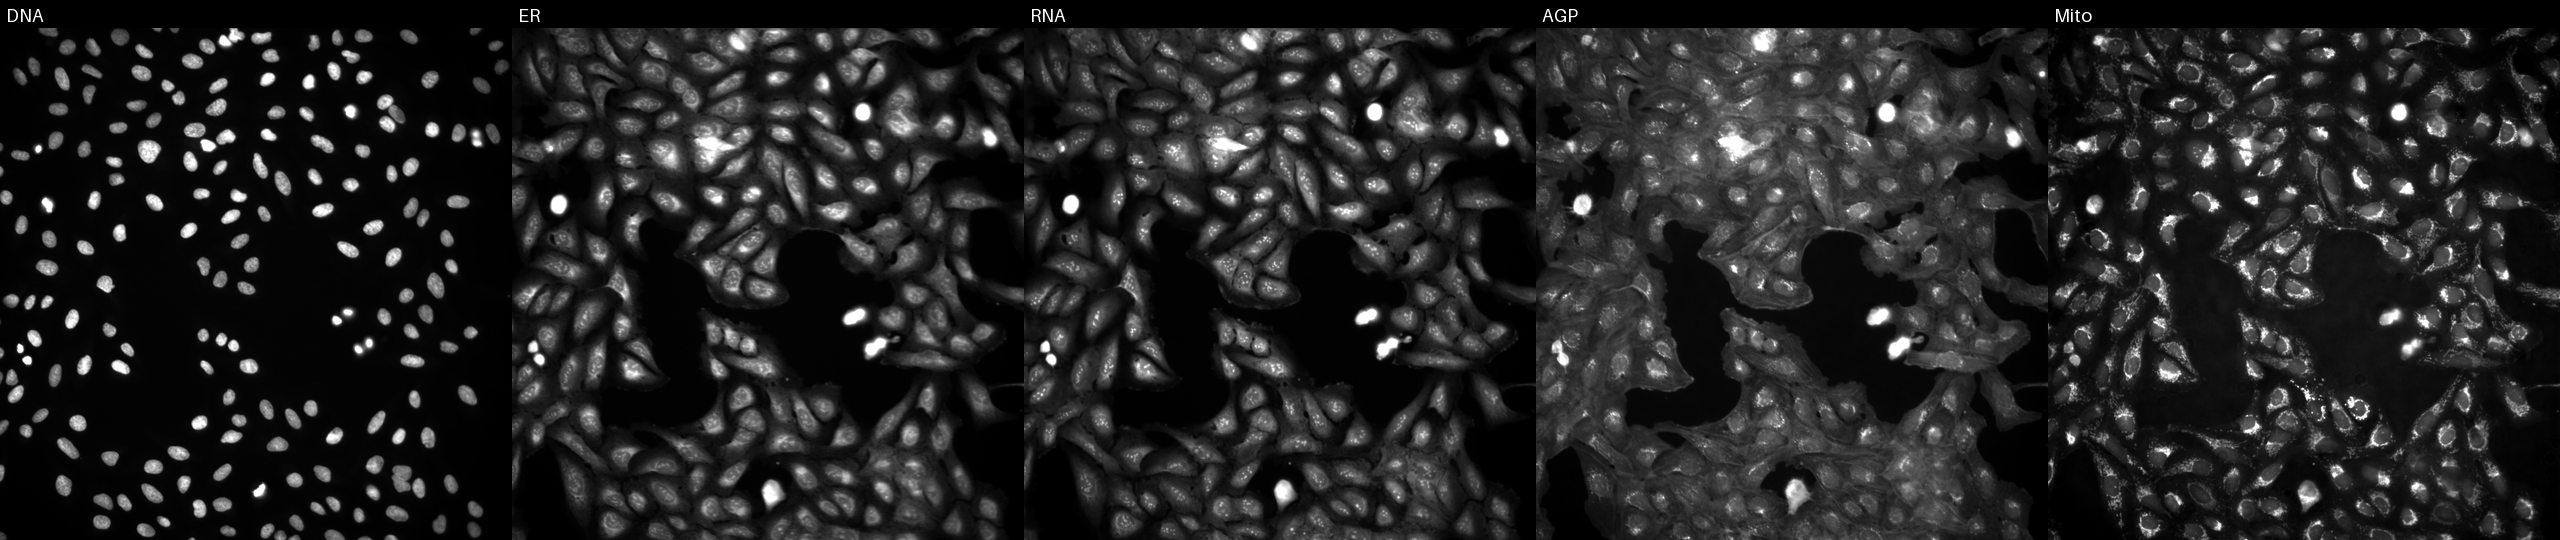
Five-channel Cell Painting image of U2OS cells in an empty control well (no perturbation) (JUMP id JCP2022_999999). From left to right: Hoechst 33342, concanavalin A, SYTO 14, phalloidin and WGA, MitoTracker.